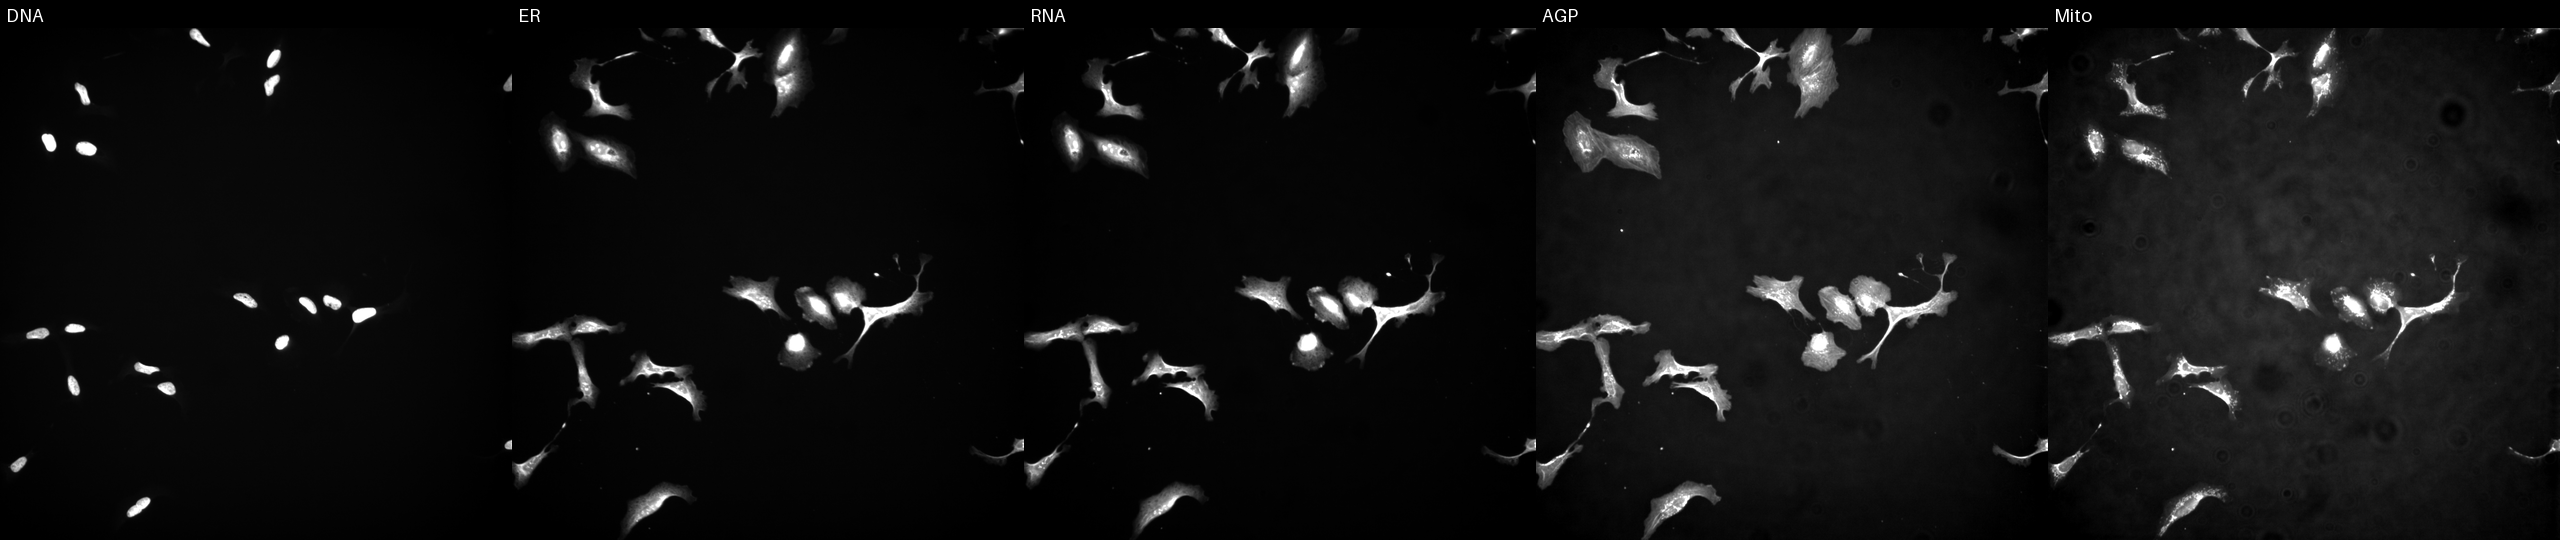
This image strip shows the five Cell Painting channels for a single field of U2OS cells with CKM overexpressed (ORF). The five panels, left to right, show Hoechst 33342, concanavalin A, SYTO 14, phalloidin and WGA, MitoTracker. Source 4, plate BR00123945, well H09.